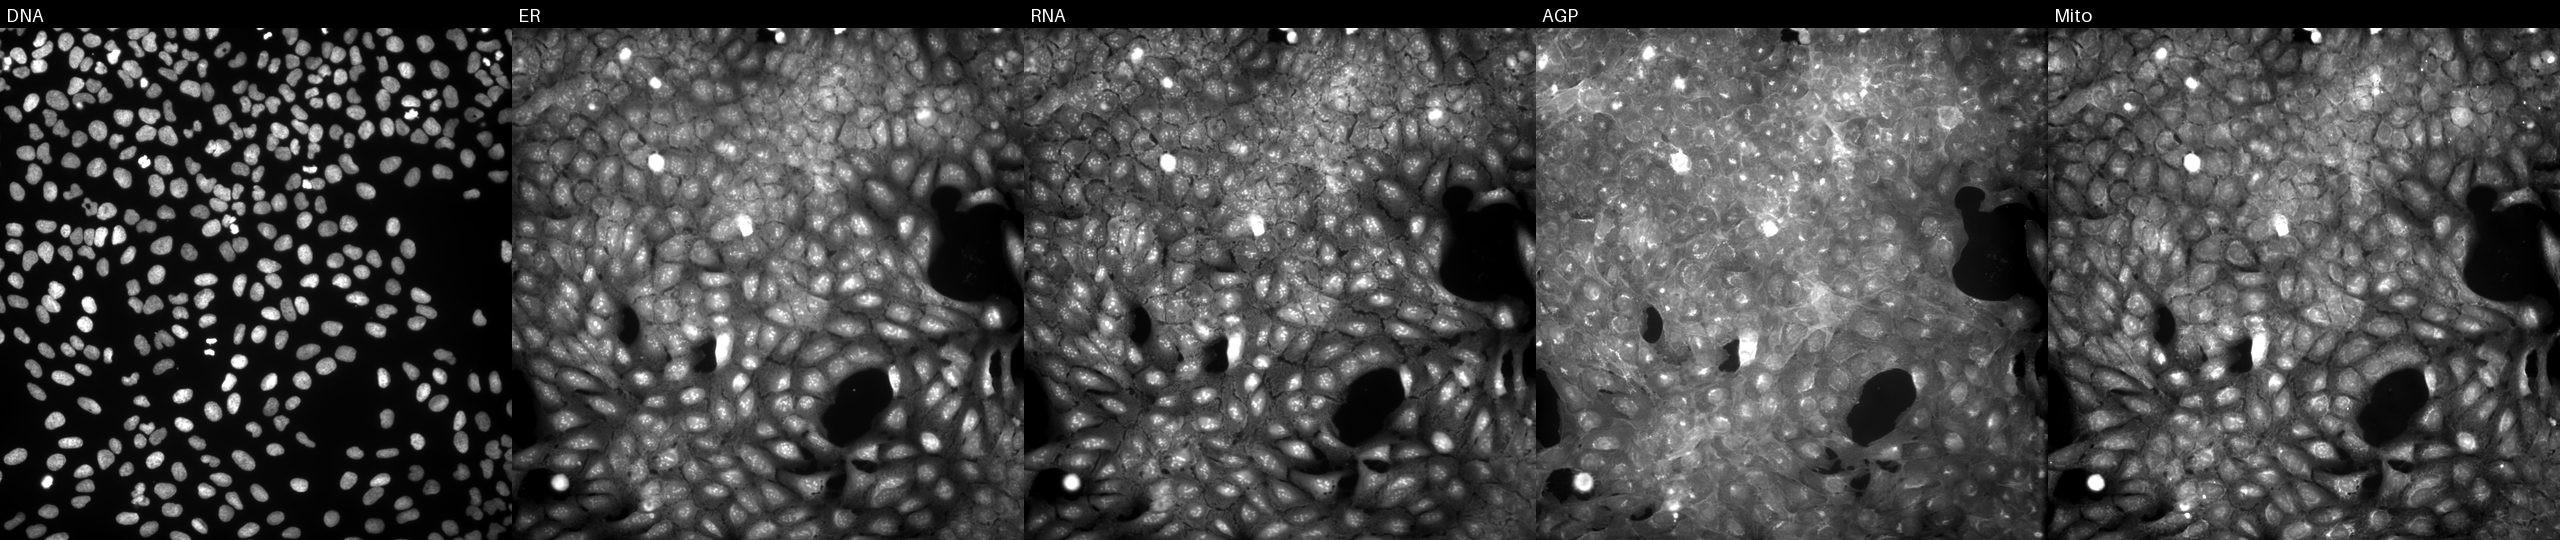
JUMP Cell Painting — COMPOUND plate. U2OS cells exposed to a small-molecule compound (JUMP id JCP2022_066712). From left to right: DNA, ER, RNA, AGP, and Mito.